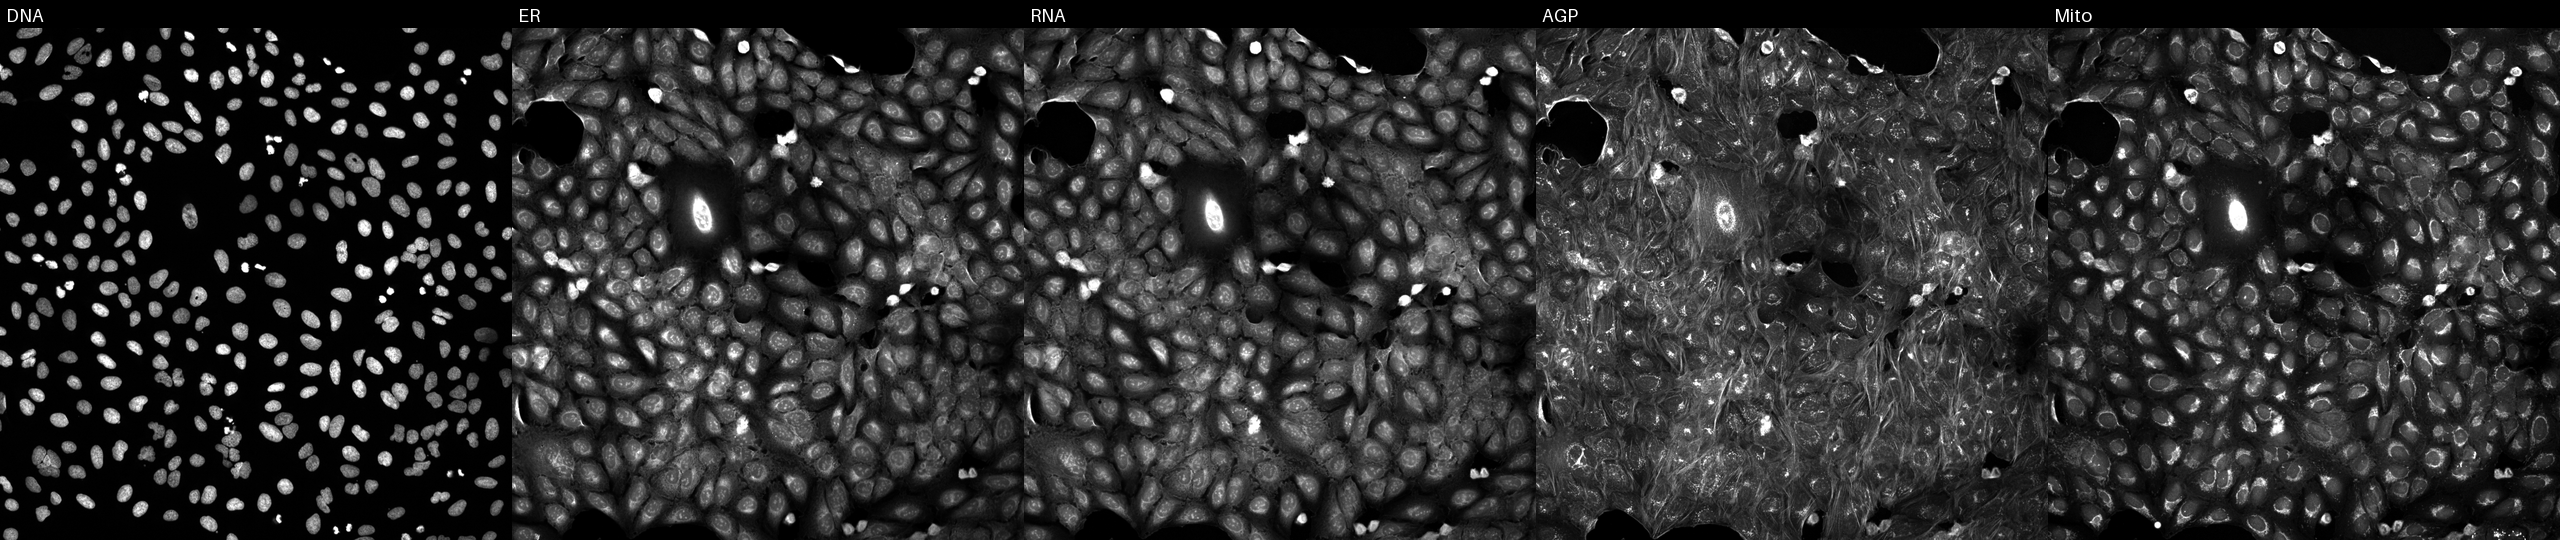
U2OS cells, Cell Painting assay, perturbed with a small-molecule compound. Channels (left→right): DNA, ER, RNA, AGP, and Mito. Each panel is percentile-stretched 16-bit fluorescence.